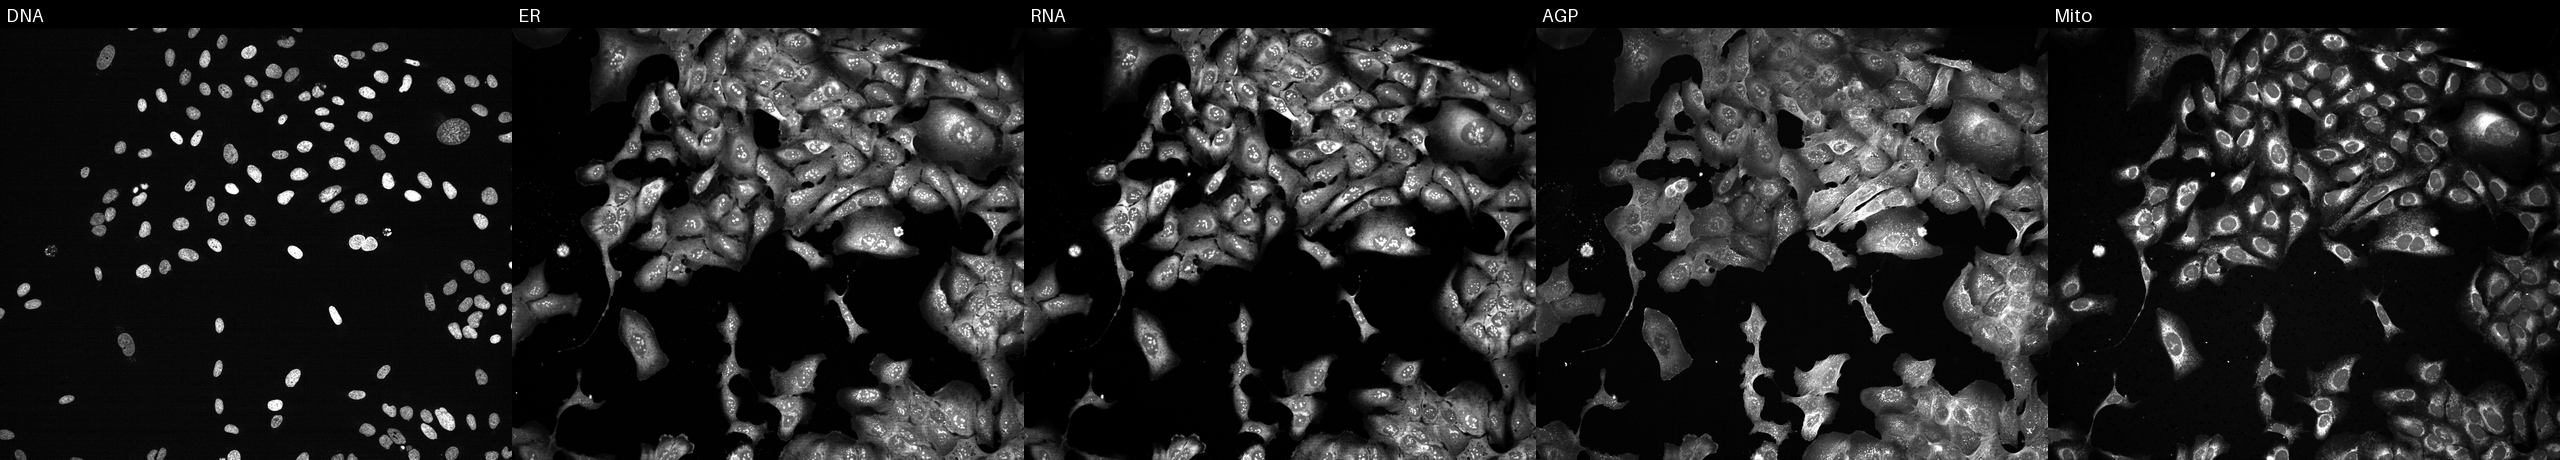
Five-channel Cell Painting image of U2OS cells CRISPR-edited to disrupt PKD1. The five panels, left to right, show DNA, ER, RNA, AGP, and Mito.